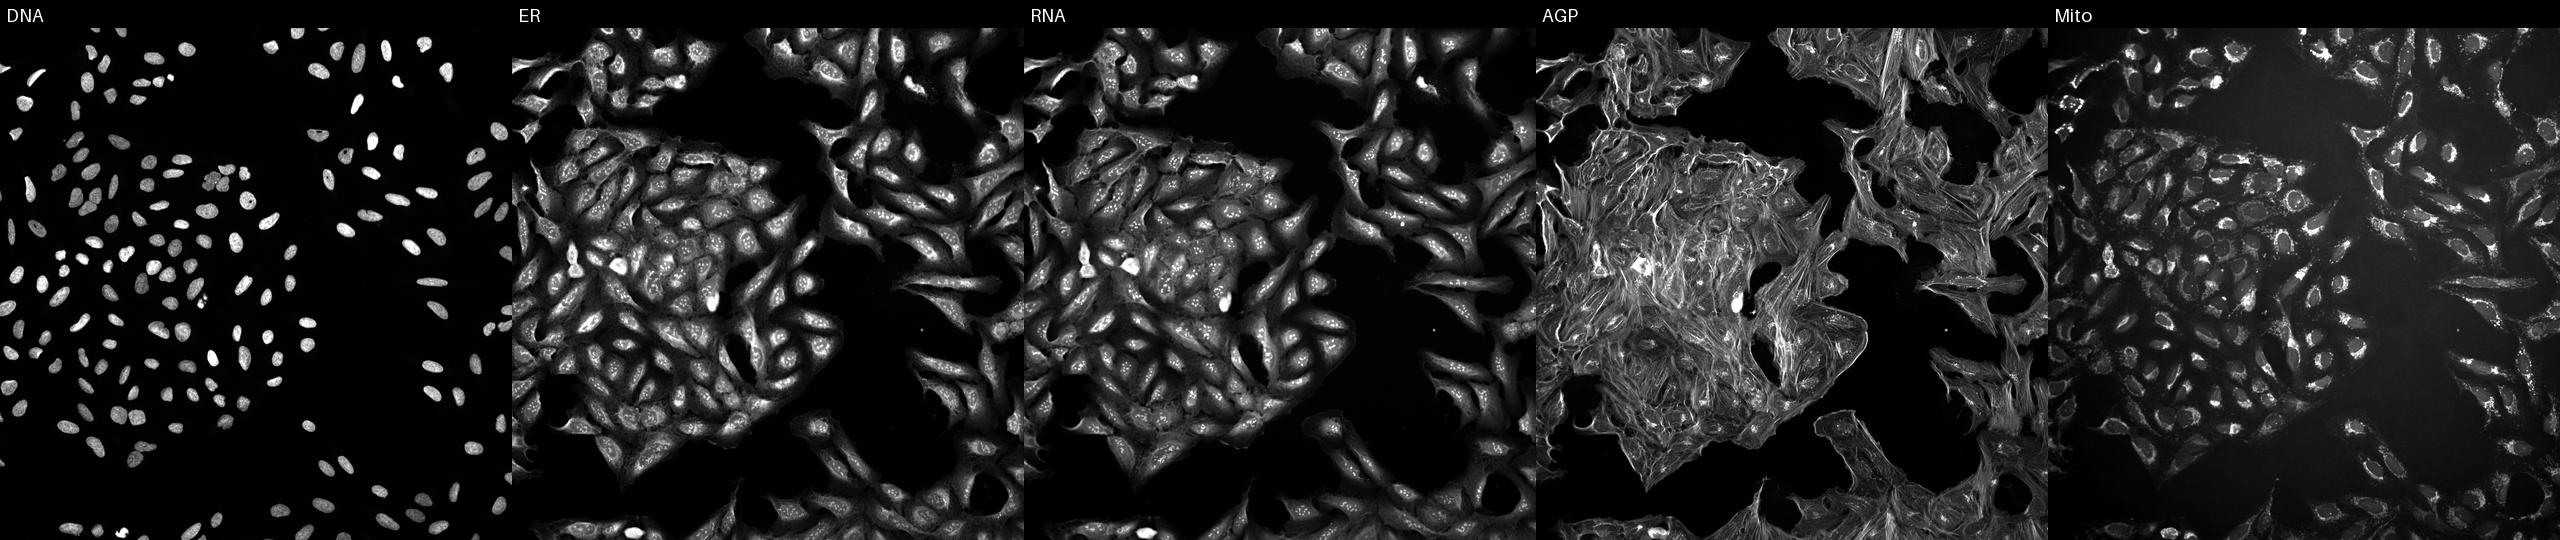
JUMP Cell Painting — TARGET2 plate. U2OS cells exposed to a small-molecule compound (InChIKey JPGQOUSTVILISH-UHFFFAOYSA-N). From left to right: DNA, ER, RNA, AGP, and Mito.